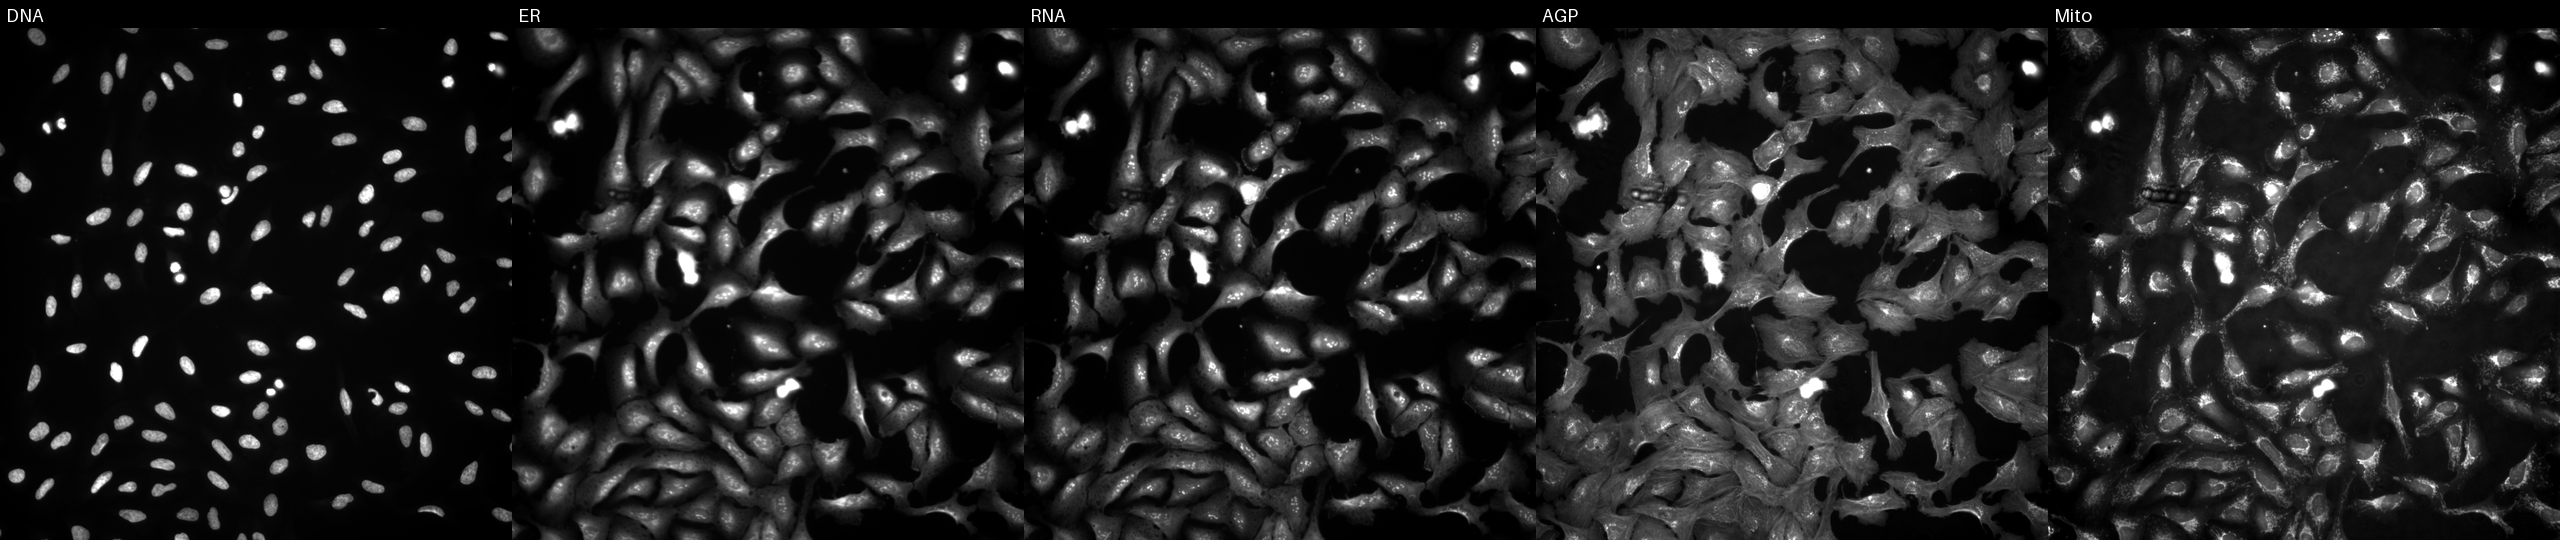
High-content fluorescence microscopy (Cell Painting). Cell line: U2OS. Perturbation: transduced with an ORF construct for H4C8. Panels show, left to right, DNA (nuclei); ER (endoplasmic reticulum); RNA (nucleoli and cytoplasmic RNA); AGP (actin cytoskeleton, Golgi, and plasma membrane); Mito (mitochondria).